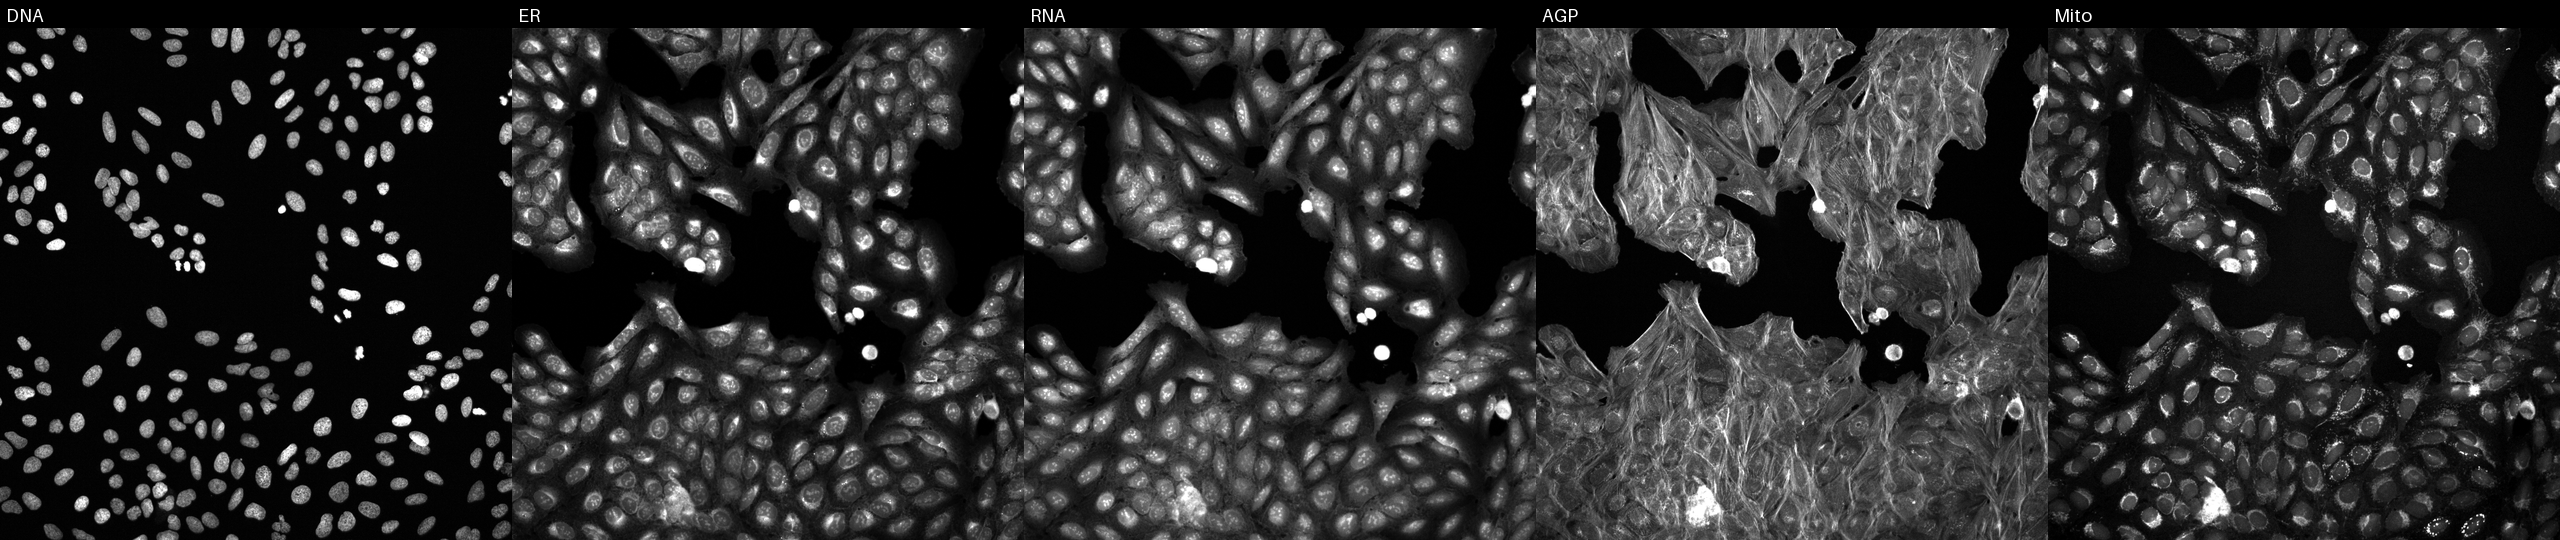
U2OS cells, Cell Painting assay, treated with DMSO vehicle only (negative control) (JUMP id JCP2022_033924). Channels (left→right): Hoechst 33342, concanavalin A, SYTO 14, phalloidin and WGA, MitoTracker. Each panel is percentile-stretched 16-bit fluorescence.